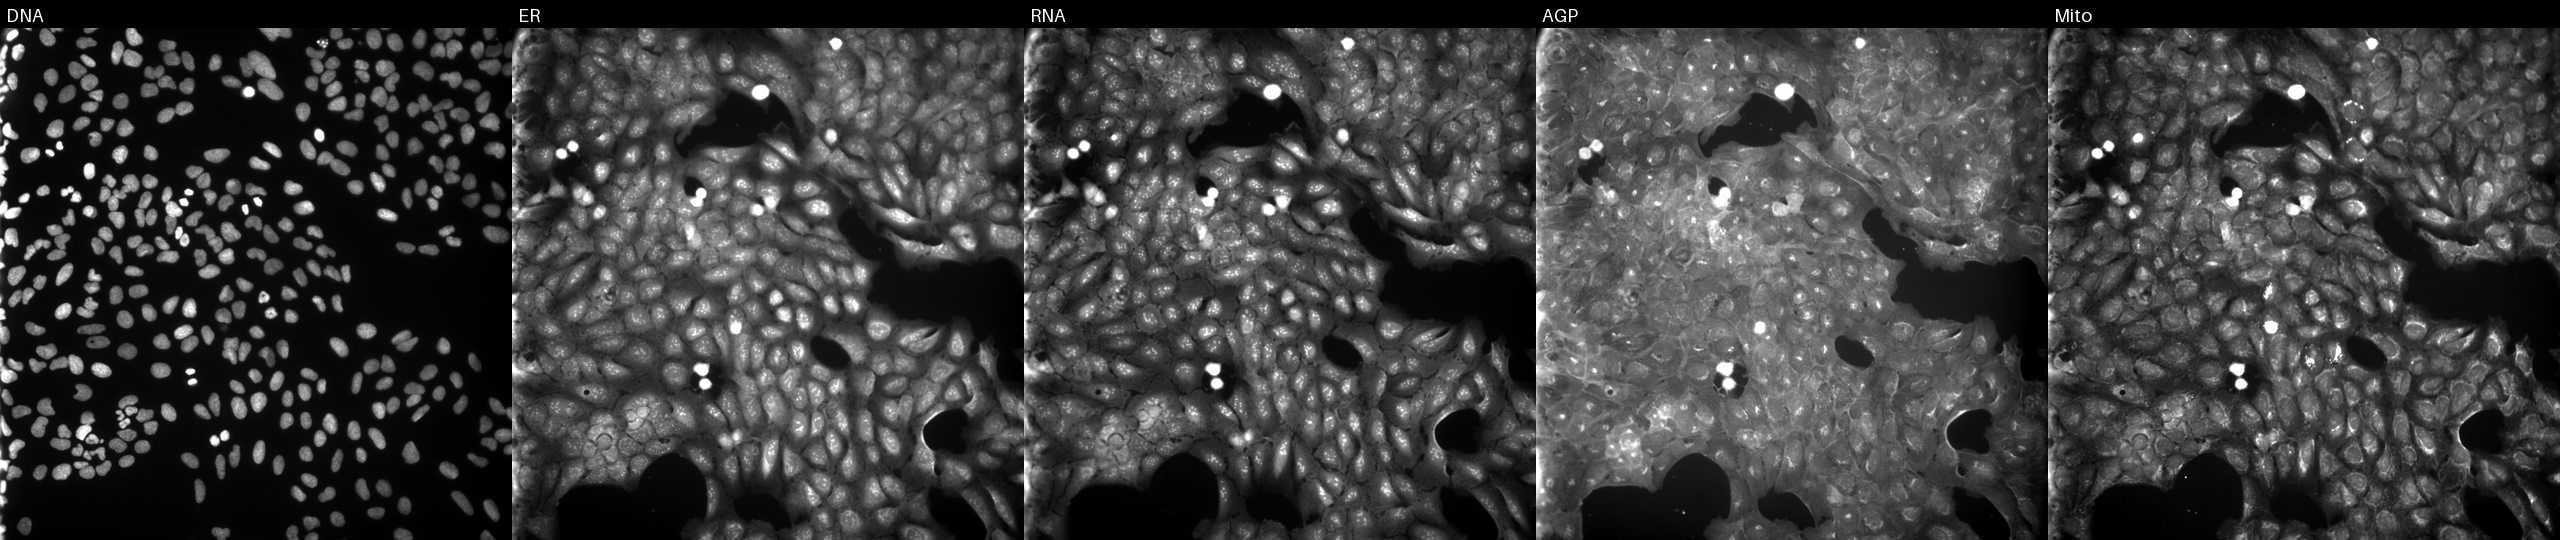
This image strip shows the five Cell Painting channels for a single field of U2OS cells treated with a small-molecule compound (JUMP id JCP2022_016245). The five panels, left to right, show DNA (nuclei); ER (endoplasmic reticulum); RNA (nucleoli and cytoplasmic RNA); AGP (actin cytoskeleton, Golgi, and plasma membrane); Mito (mitochondria).